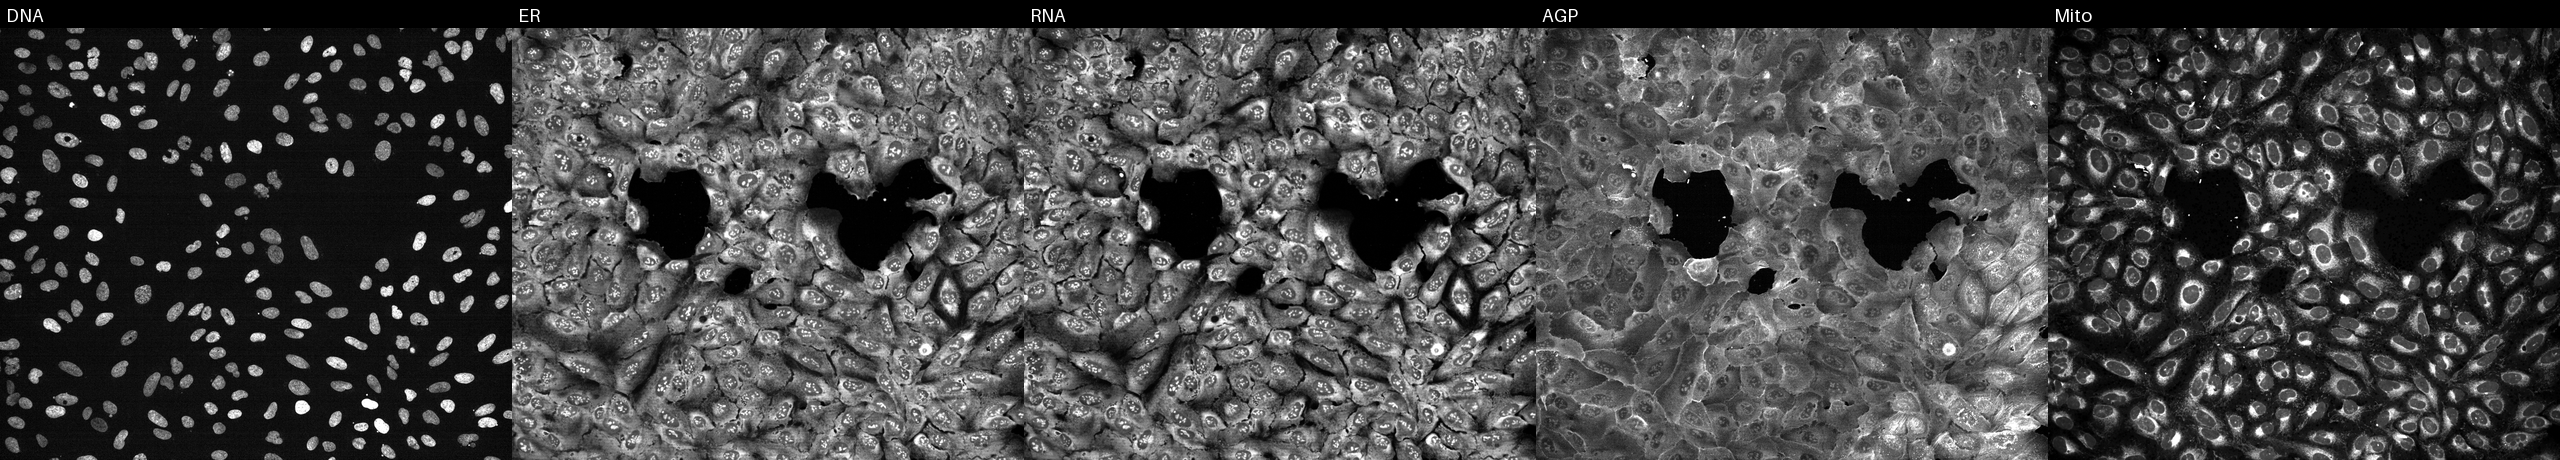
Five-channel Cell Painting image of U2OS cells following CRISPR knockout of ATP8A2 (JUMP id JCP2022_800748). The five panels, left to right, show Hoechst 33342, concanavalin A, SYTO 14, phalloidin and WGA, MitoTracker.